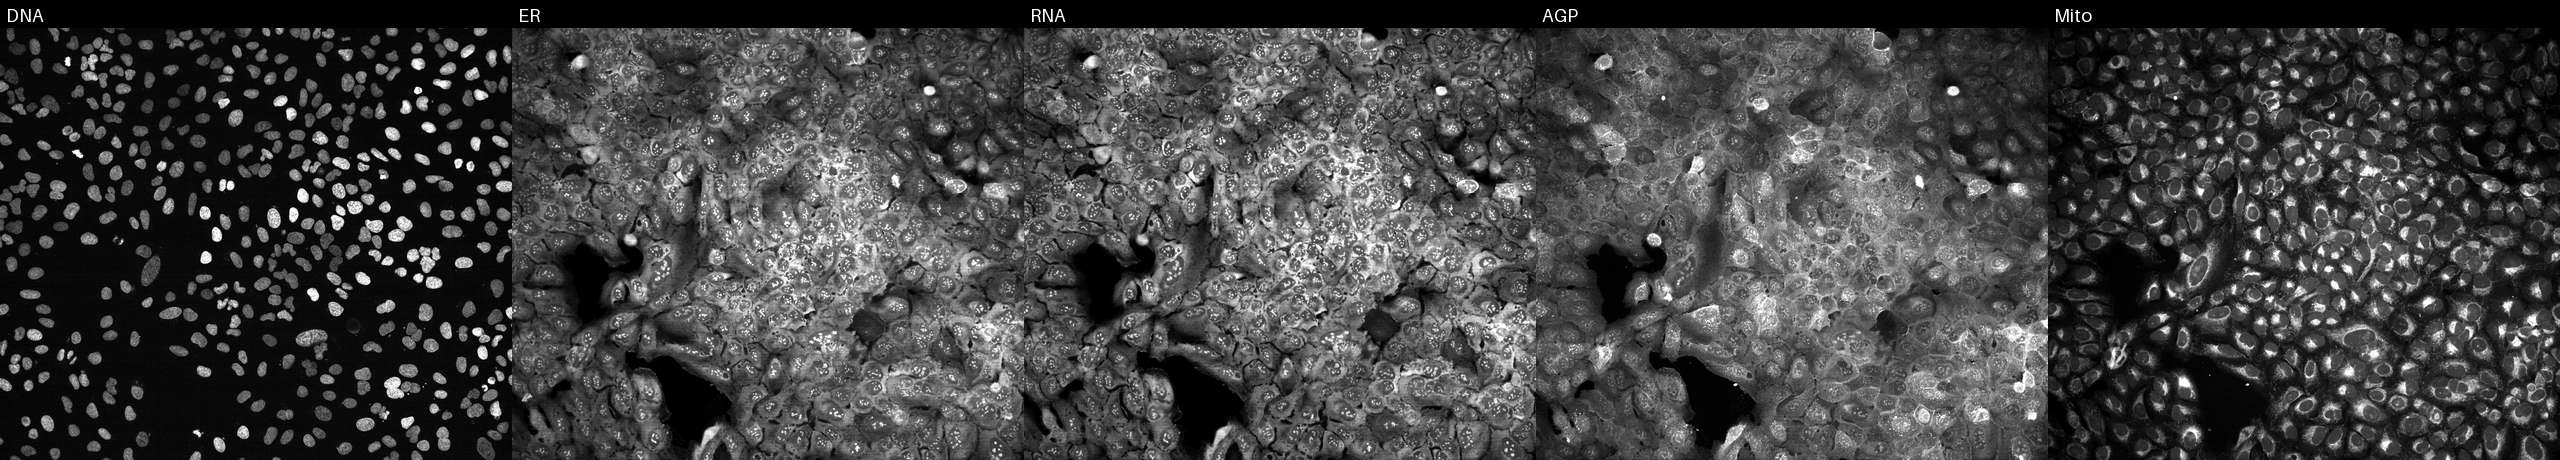
Five-channel Cell Painting image of U2OS cells CRISPR-edited to disrupt GUCY1A3 (JUMP id JCP2022_802978). The five panels, left to right, show DNA, ER, RNA, AGP, and Mito. Source 13, plate CP-CC9-R4-04, well K07.